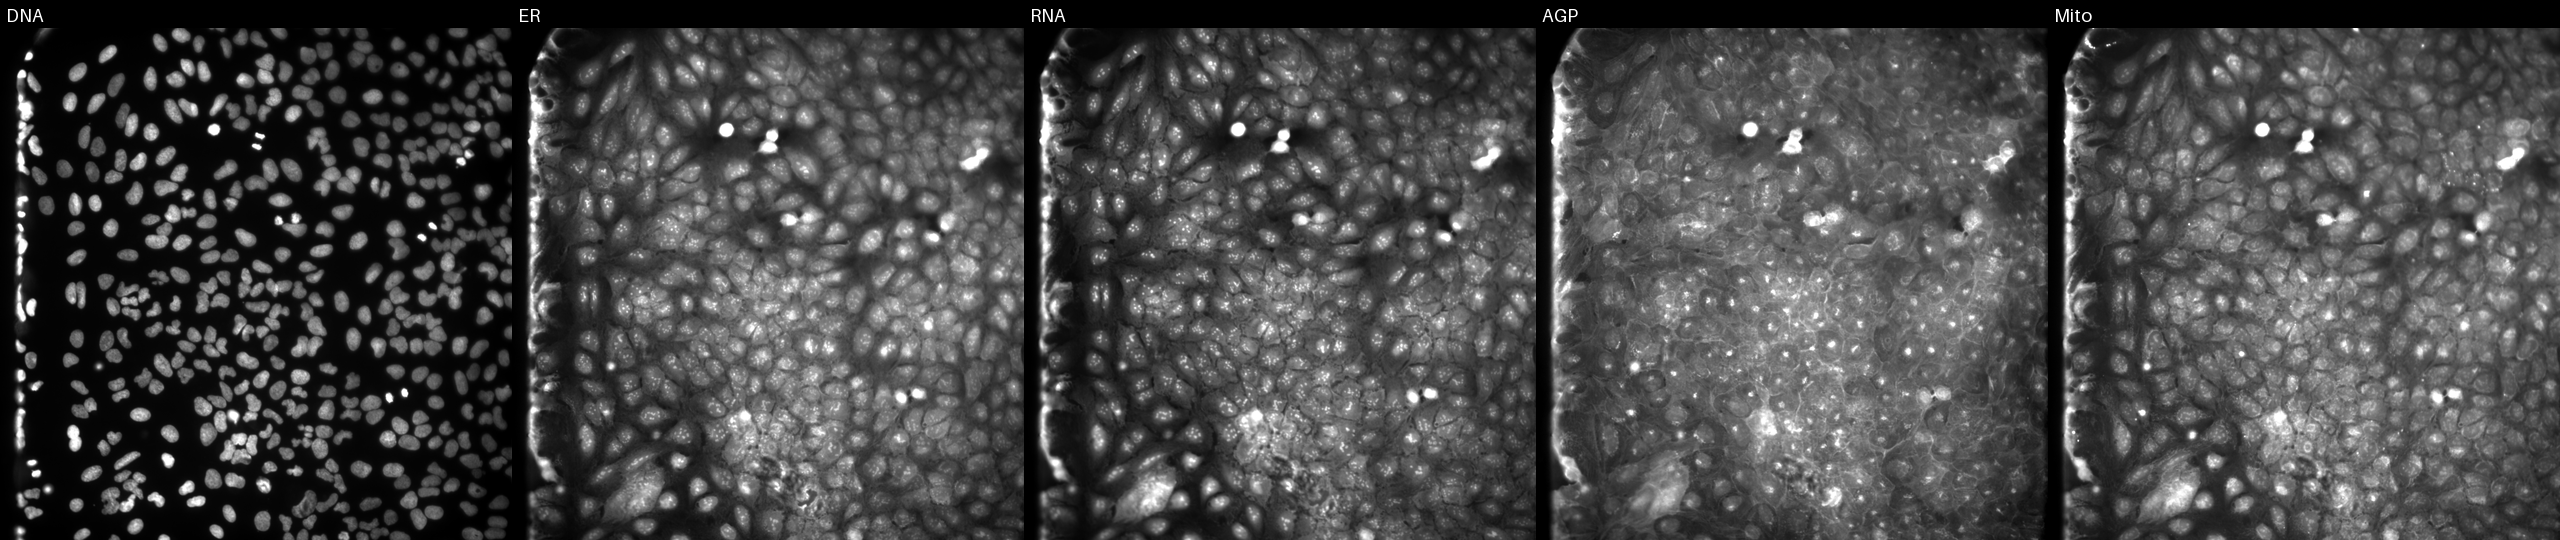
High-content fluorescence microscopy (Cell Painting). Cell line: U2OS. Perturbation: perturbed with a small-molecule compound (InChIKey GNWKHWLRRJFWMB-UHFFFAOYSA-N) [SMILES: Cc1cc(NC(=O)CCN2CCCCC2)ccc1Br]. From left to right: Hoechst 33342, concanavalin A, SYTO 14, phalloidin and WGA, MitoTracker. Source 9, plate GR00003382, well V03.